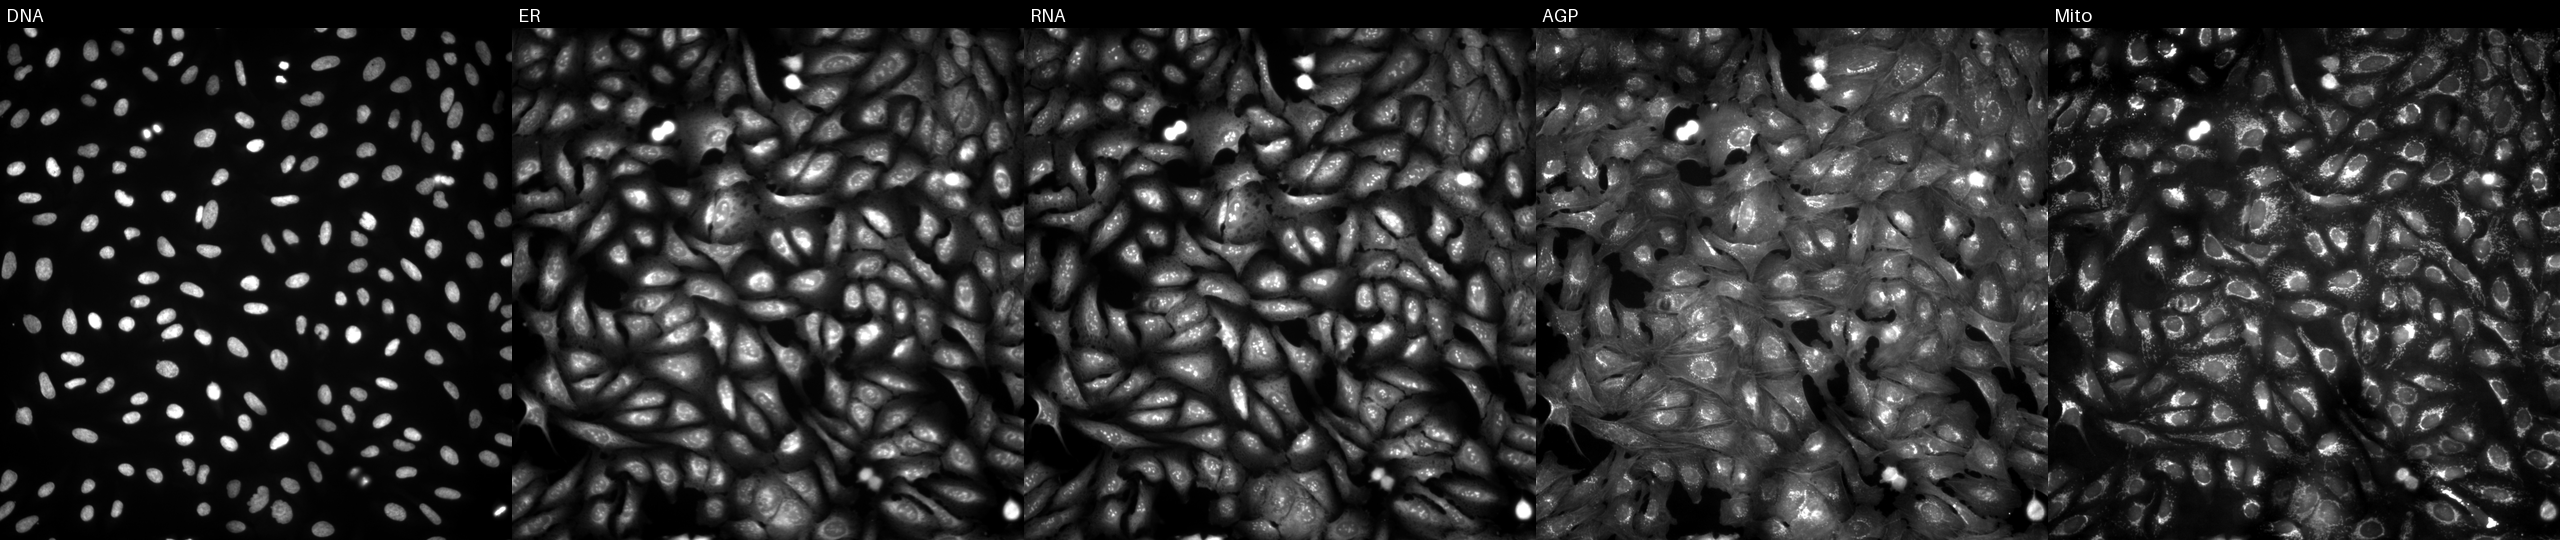
Five-channel Cell Painting image of U2OS cells overexpressing WDTC1 via ORF transduction. Panels show, left to right, Hoechst 33342, concanavalin A, SYTO 14, phalloidin and WGA, MitoTracker.